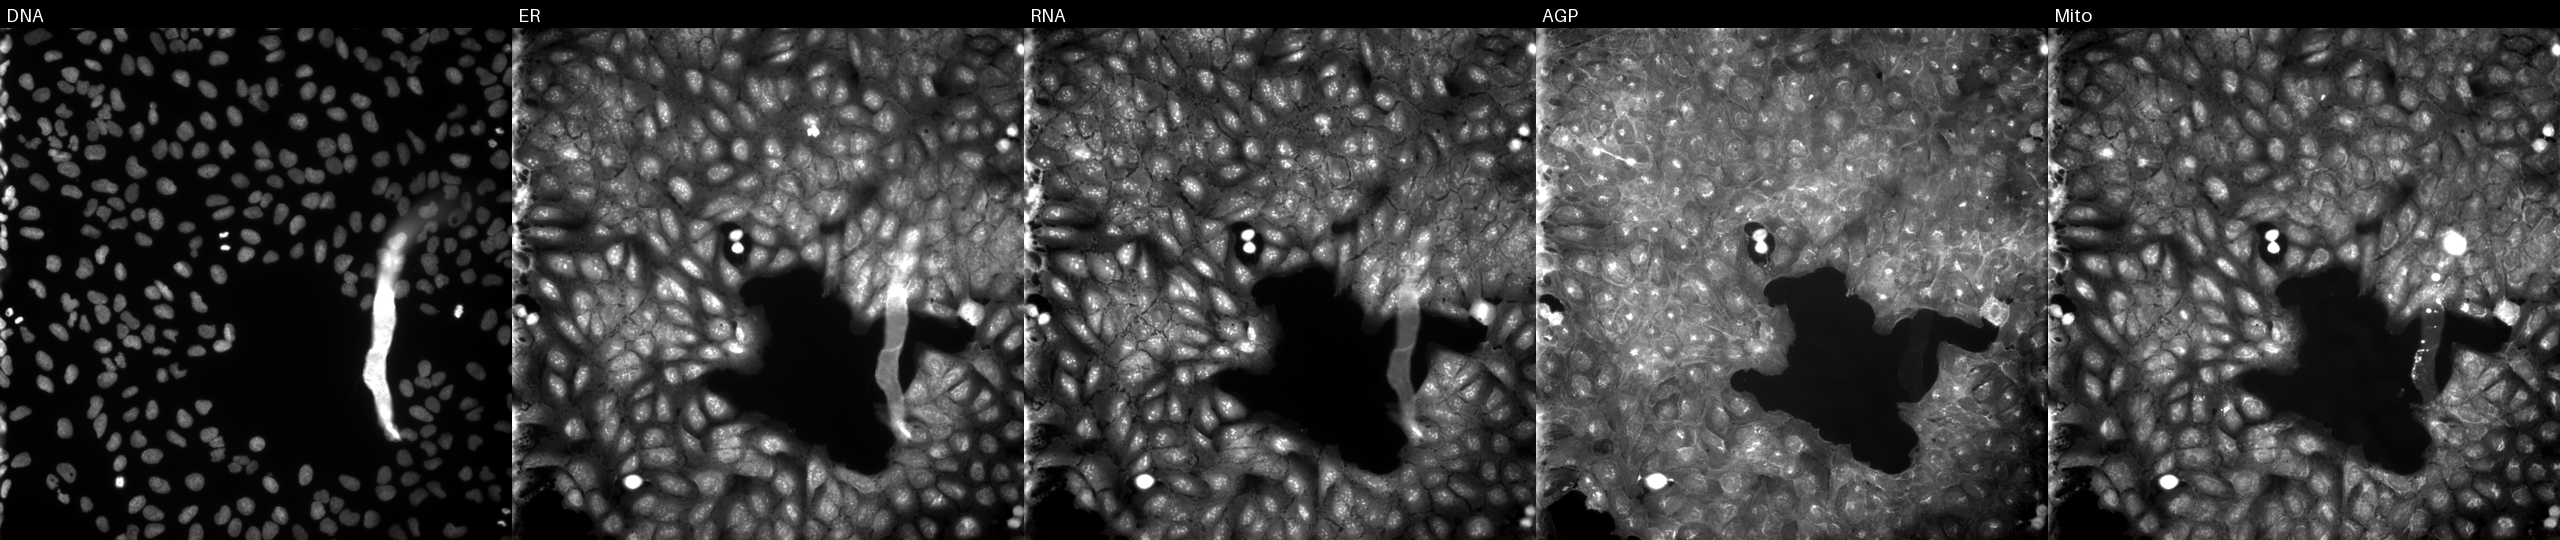
Five-channel Cell Painting image of U2OS cells perturbed with a small-molecule compound (InChIKey GTWBRKGVDSGPPK-UHFFFAOYSA-N). Channels (left→right): DNA (nuclei); ER (endoplasmic reticulum); RNA (nucleoli and cytoplasmic RNA); AGP (actin cytoskeleton, Golgi, and plasma membrane); Mito (mitochondria). Source 9, plate GR00003381, well I16.